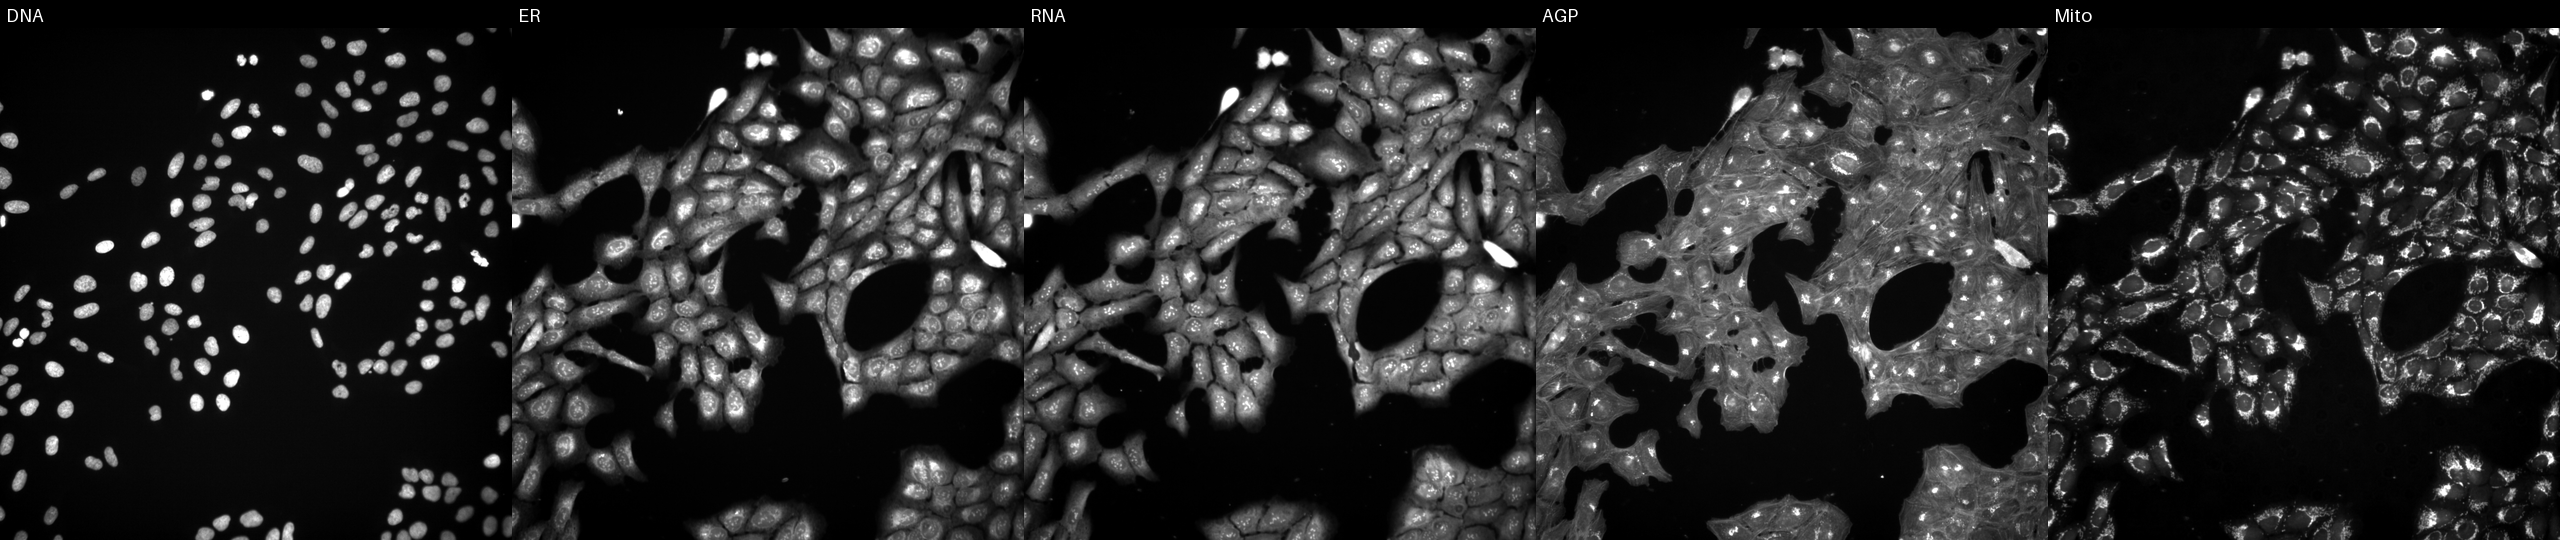
JUMP Cell Painting — COMPOUND plate. U2OS cells perturbed with a small-molecule compound (InChIKey QJCQJXOEXKINTC-UHFFFAOYSA-N) (JUMP id JCP2022_073799). From left to right: DNA (nuclei); ER (endoplasmic reticulum); RNA (nucleoli and cytoplasmic RNA); AGP (actin cytoskeleton, Golgi, and plasma membrane); Mito (mitochondria).